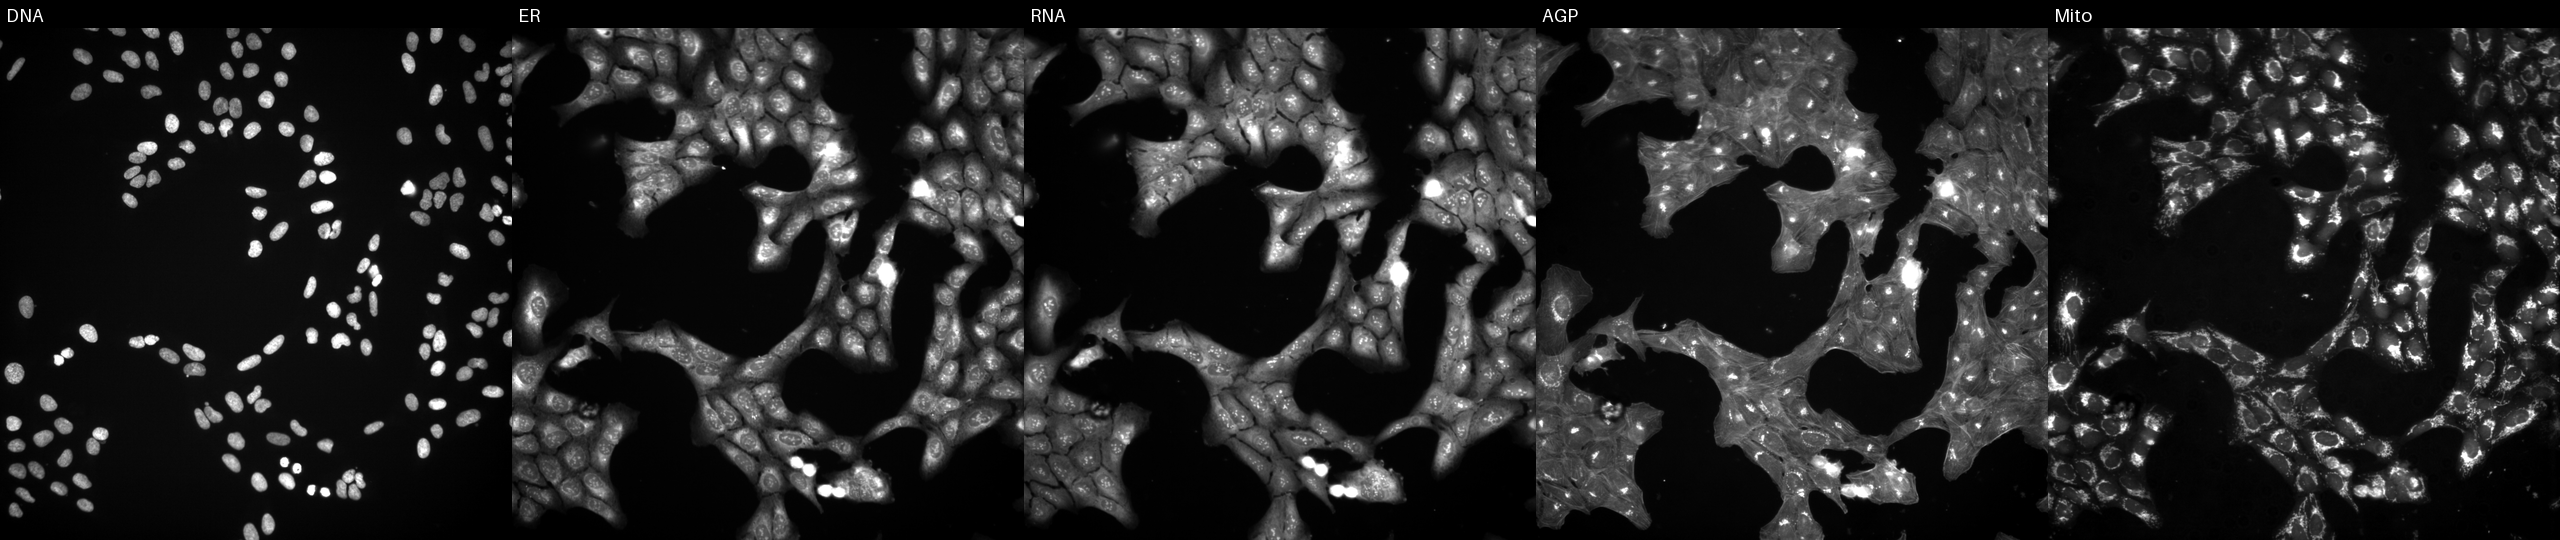
U2OS cells, Cell Painting assay, treated with a small-molecule compound. The five panels, left to right, show DNA (nuclei); ER (endoplasmic reticulum); RNA (nucleoli and cytoplasmic RNA); AGP (actin cytoskeleton, Golgi, and plasma membrane); Mito (mitochondria). Each panel is percentile-stretched 16-bit fluorescence. Source 3, plate BR5867a3, well D15.